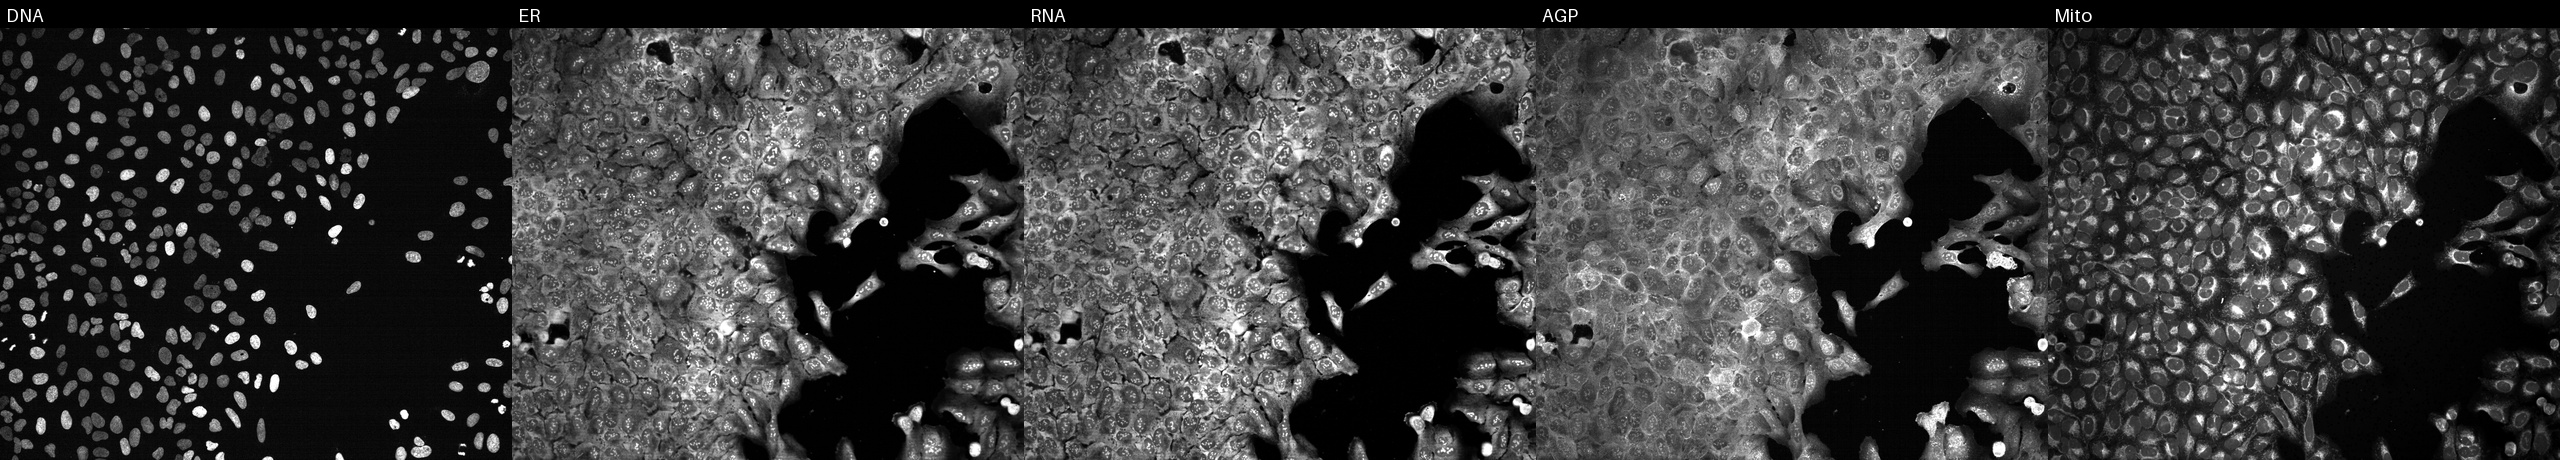
High-content fluorescence microscopy (Cell Painting). Cell line: U2OS. Perturbation: CRISPR-edited to disrupt F8 (JUMP id JCP2022_802240). From left to right: Hoechst 33342, concanavalin A, SYTO 14, phalloidin and WGA, MitoTracker. Source 13, plate CP-CC9-R4-03, well D18.